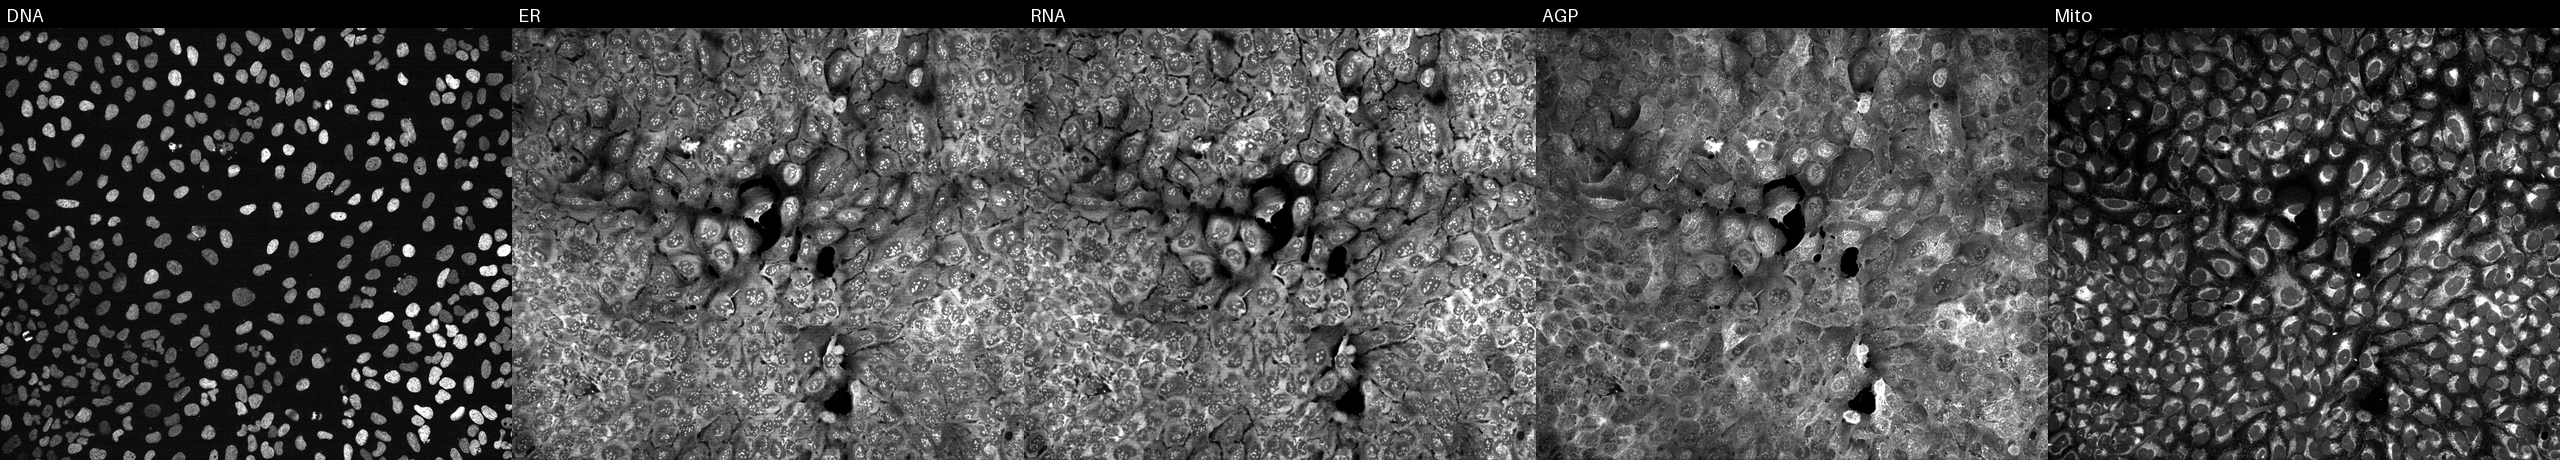
Five-channel Cell Painting image of U2OS cells following CRISPR knockout of NARF. Panels show, left to right, Hoechst 33342, concanavalin A, SYTO 14, phalloidin and WGA, MitoTracker.